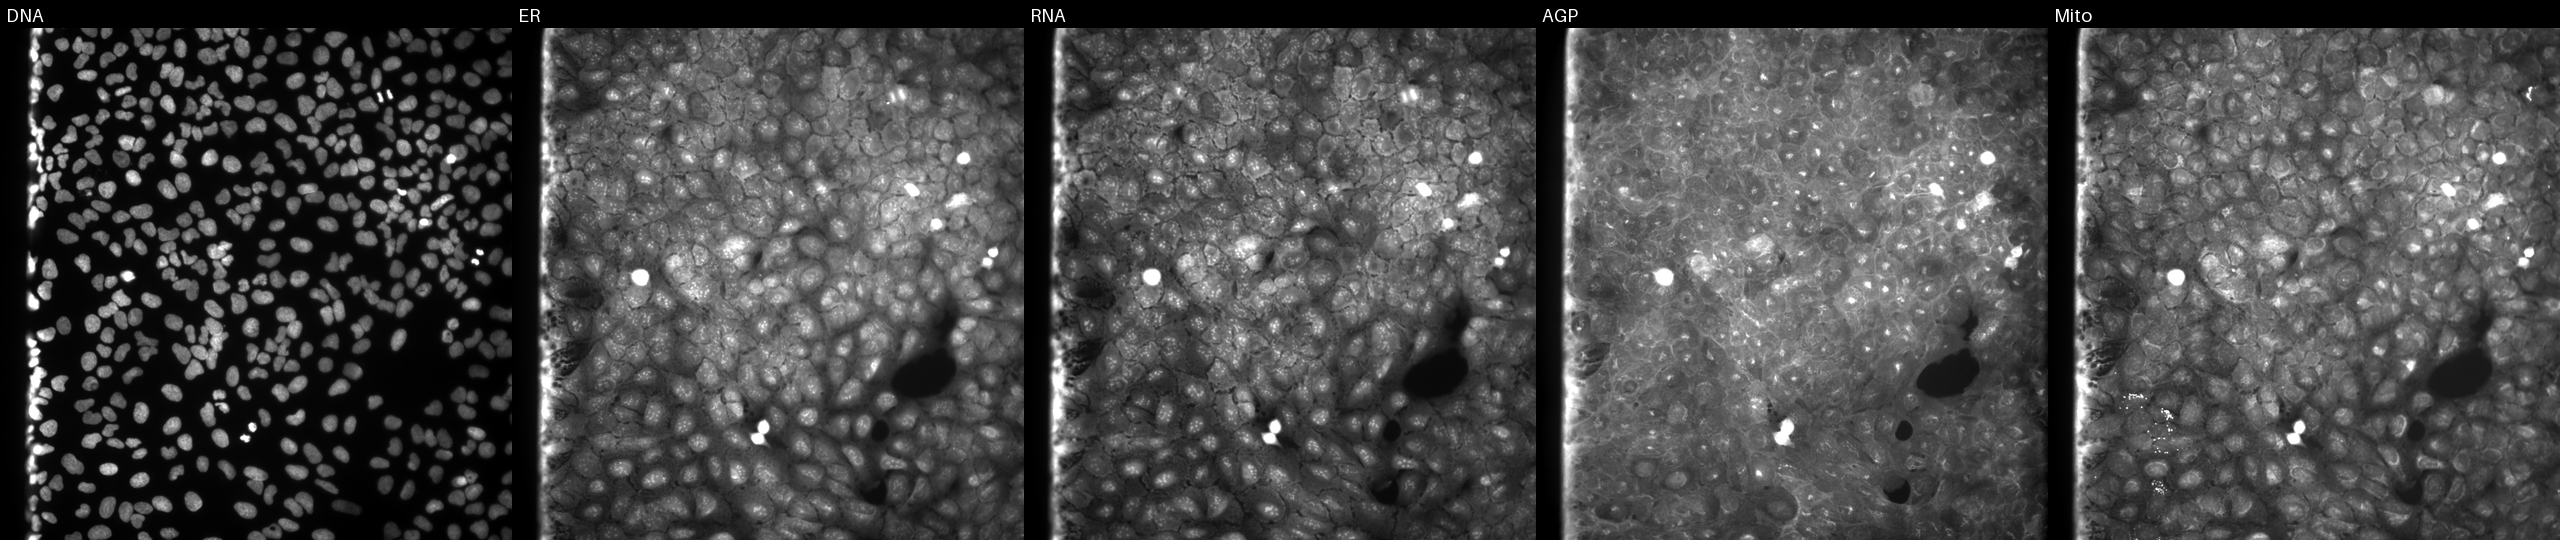
This image strip shows the five Cell Painting channels for a single field of U2OS cells exposed to a small-molecule compound (InChIKey JDQLGVUTWWFGPG-UHFFFAOYSA-N). Panels show, left to right, DNA (nuclei); ER (endoplasmic reticulum); RNA (nucleoli and cytoplasmic RNA); AGP (actin cytoskeleton, Golgi, and plasma membrane); Mito (mitochondria).